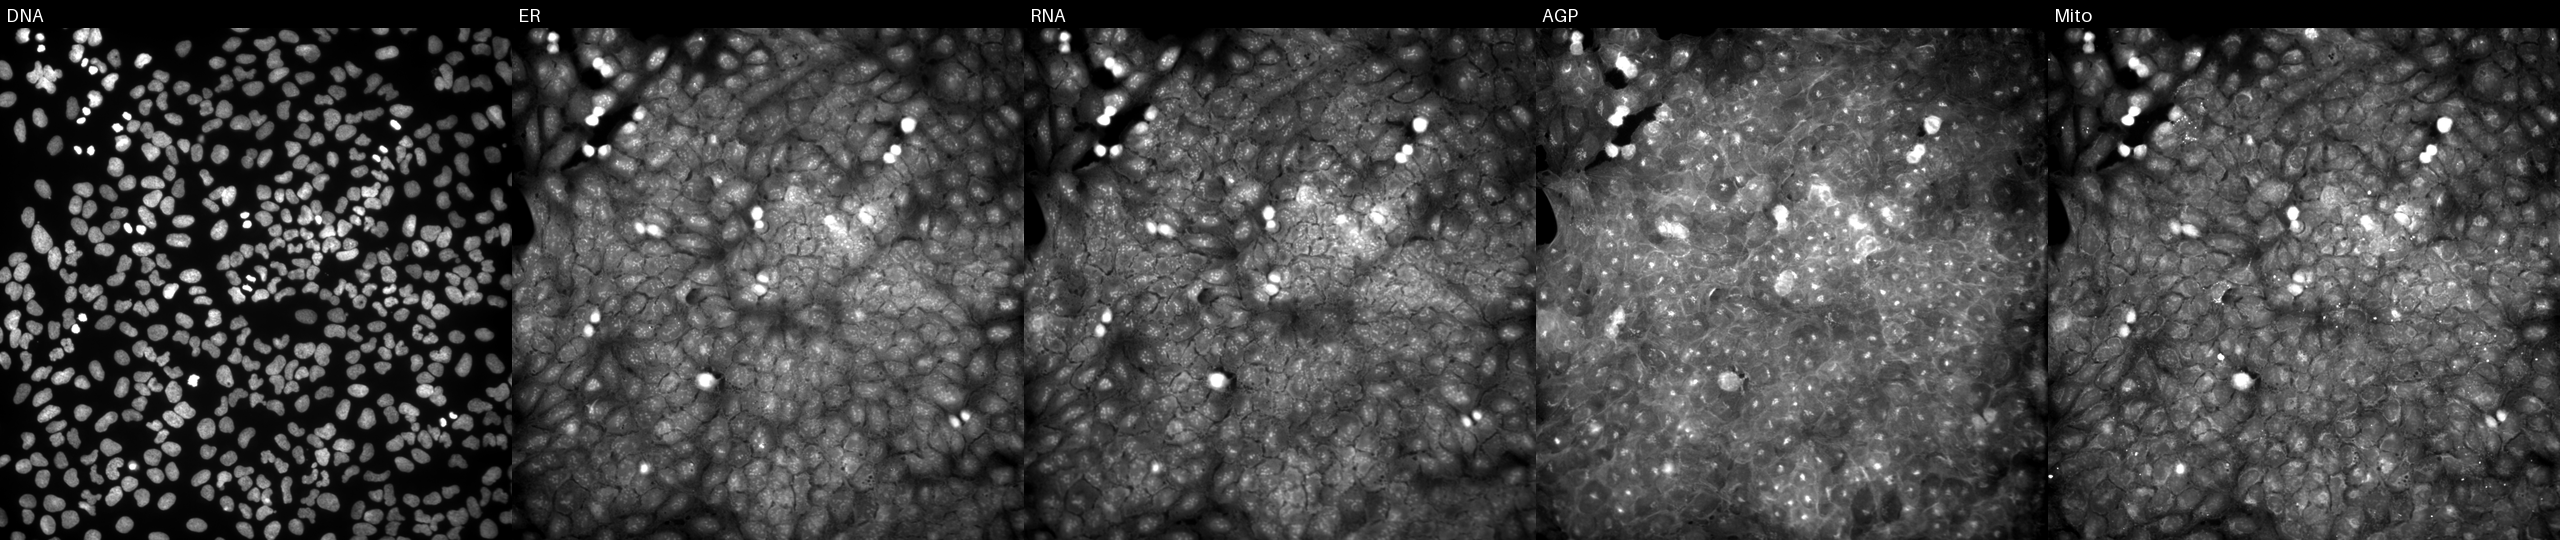
Channels (left→right): DNA (nuclei); ER (endoplasmic reticulum); RNA (nucleoli and cytoplasmic RNA); AGP (actin cytoskeleton, Golgi, and plasma membrane); Mito (mitochondria). U2OS osteosarcoma cells perturbed with a small-molecule compound (InChIKey JRAVPLQYAXCMRQ-UHFFFAOYSA-N). Cell Painting assay, JUMP-CP dataset. Source 9, plate GR00003381, well U29.